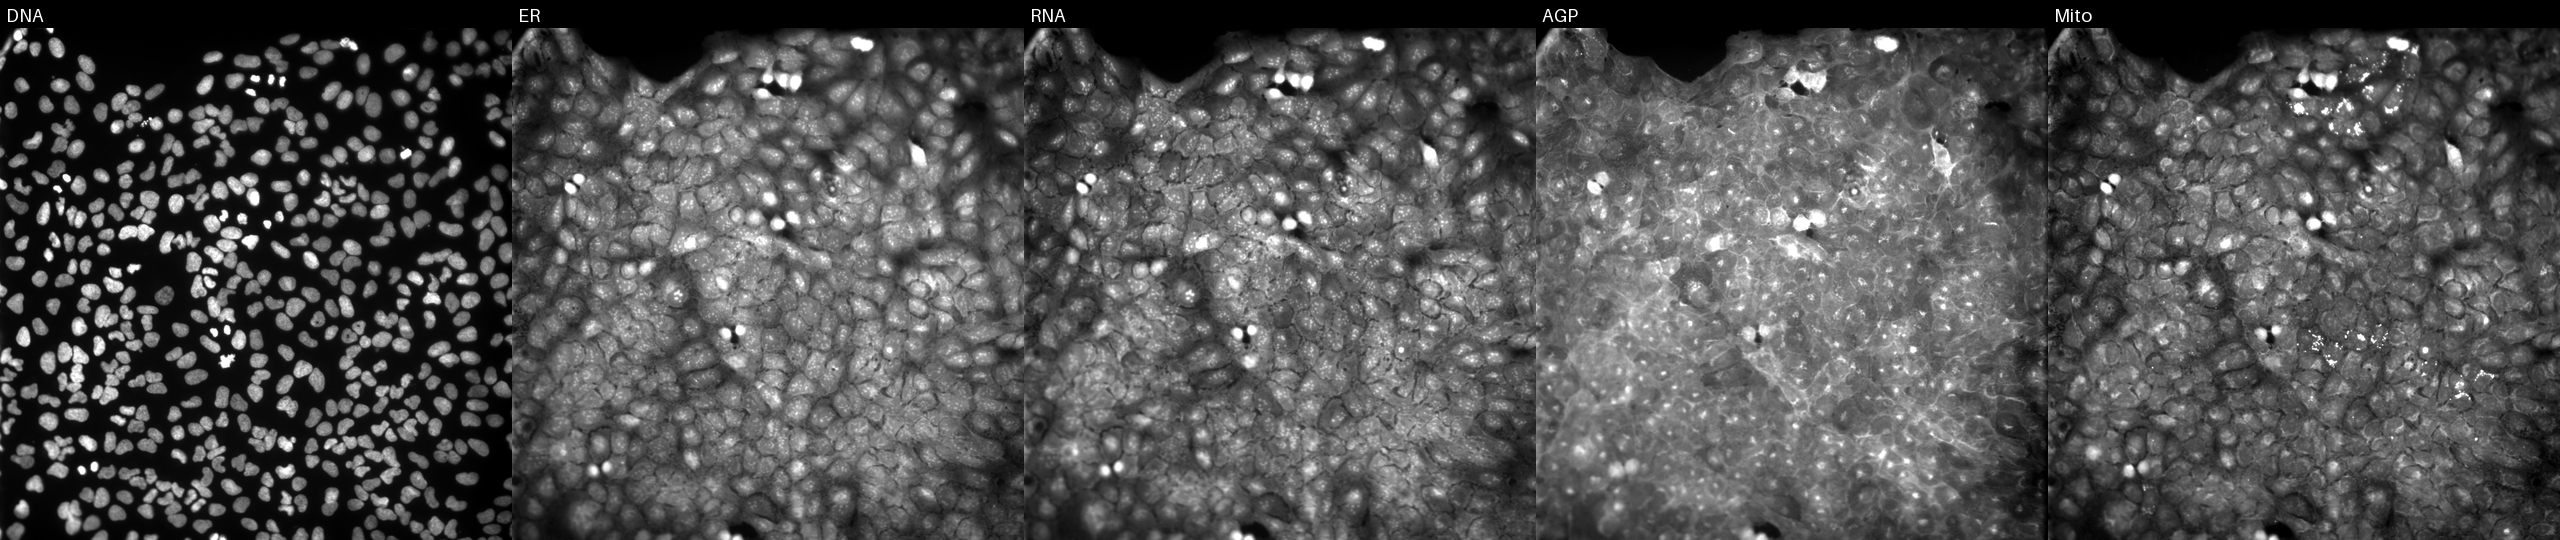
Panels show, left to right, Hoechst 33342, concanavalin A, SYTO 14, phalloidin and WGA, MitoTracker. U2OS osteosarcoma cells perturbed with a small-molecule compound. Cell Painting assay, JUMP-CP dataset.